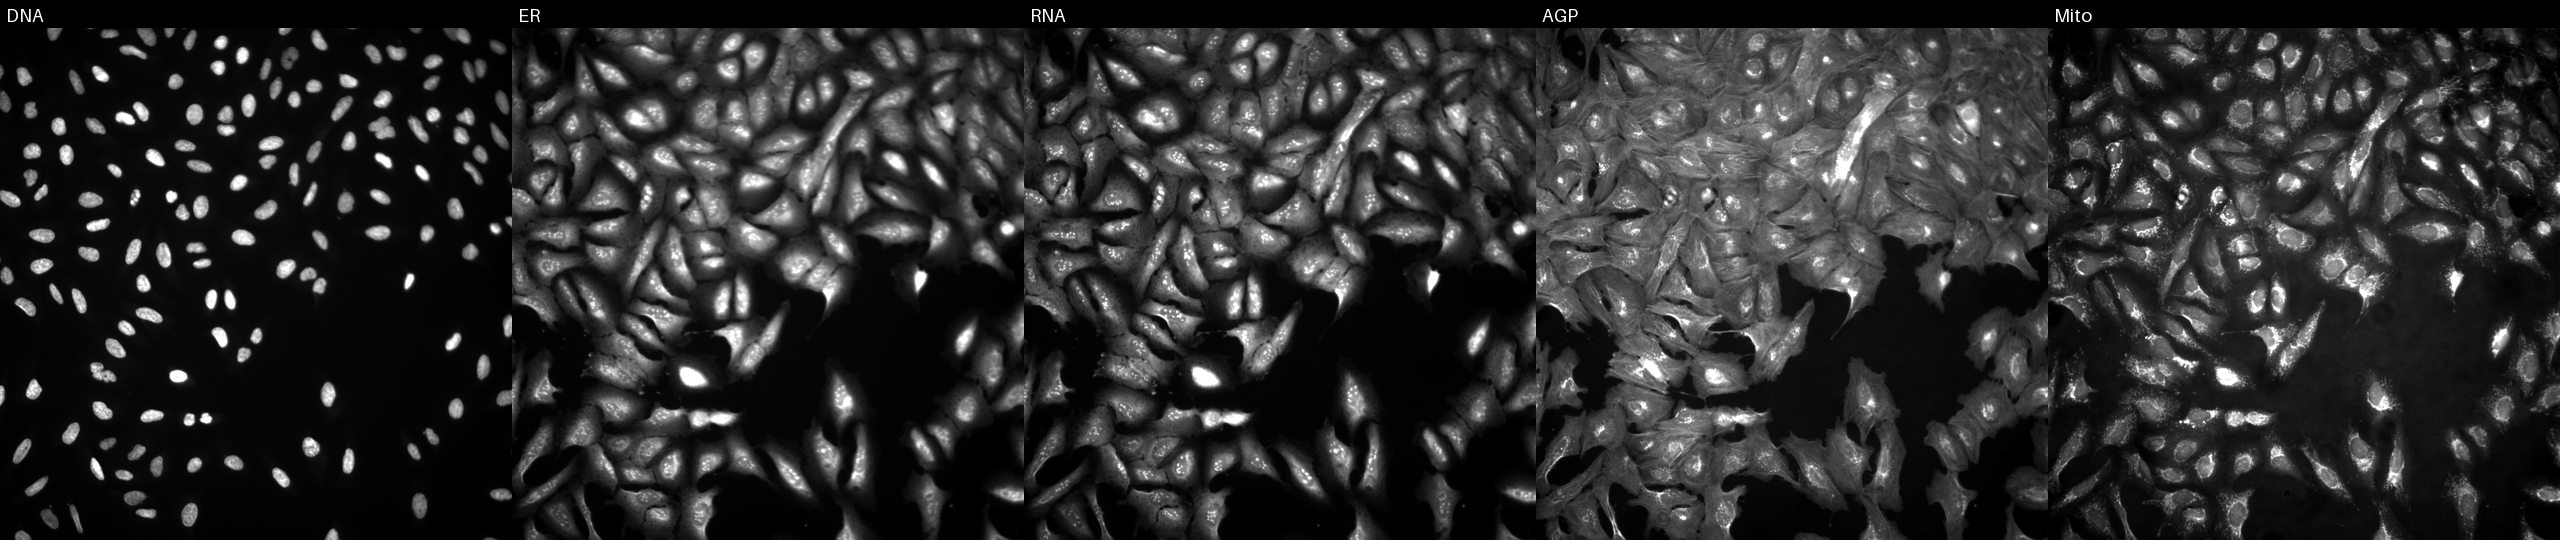
This image strip shows the five Cell Painting channels for a single field of U2OS cells transduced with an ORF construct for XLOC_000477 (JUMP id JCP2022_912870). Channels (left→right): DNA (nuclei); ER (endoplasmic reticulum); RNA (nucleoli and cytoplasmic RNA); AGP (actin cytoskeleton, Golgi, and plasma membrane); Mito (mitochondria).